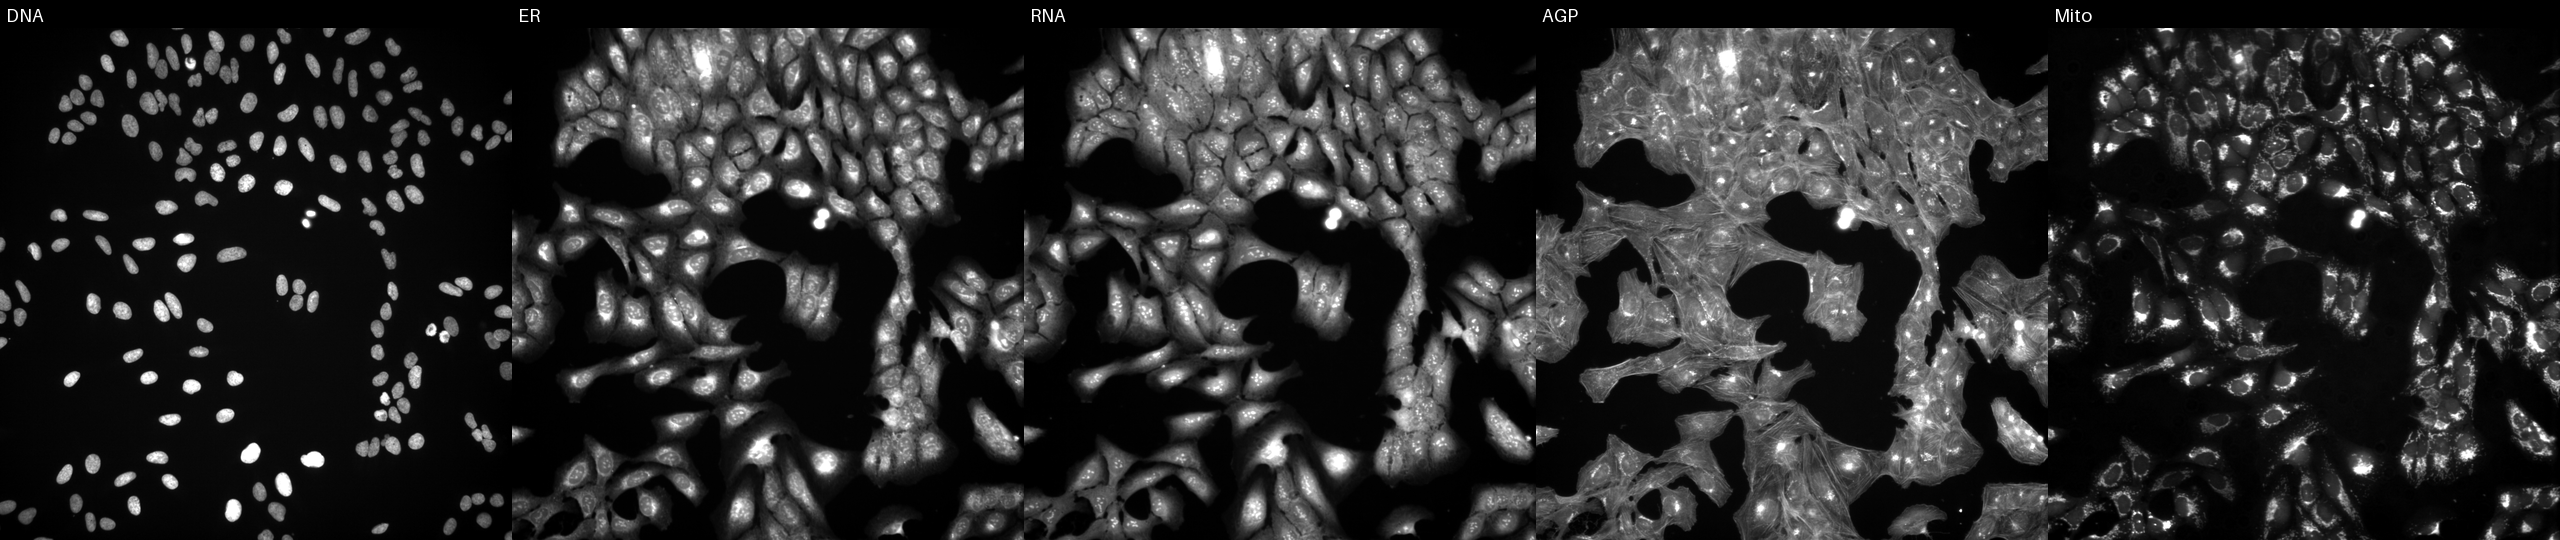
This image strip shows the five Cell Painting channels for a single field of U2OS cells perturbed with a small-molecule compound (InChIKey KJFMBFZCATUALV-UHFFFAOYSA-N) (JUMP id JCP2022_044972). The five panels, left to right, show Hoechst 33342, concanavalin A, SYTO 14, phalloidin and WGA, MitoTracker.